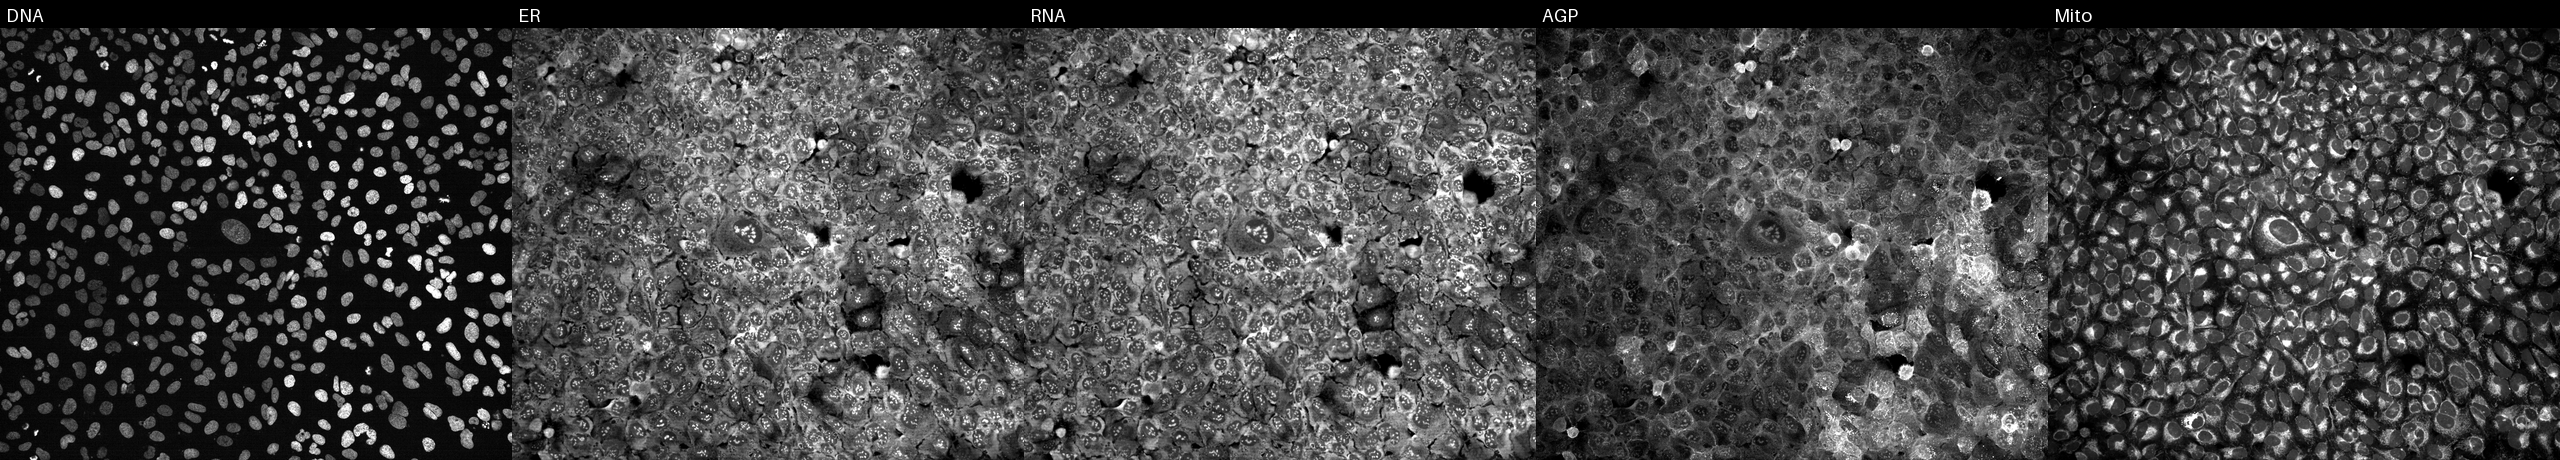
U2OS cells, Cell Painting assay, following CRISPR knockout of NMT1. From left to right: DNA (nuclei); ER (endoplasmic reticulum); RNA (nucleoli and cytoplasmic RNA); AGP (actin cytoskeleton, Golgi, and plasma membrane); Mito (mitochondria). Each panel is percentile-stretched 16-bit fluorescence.